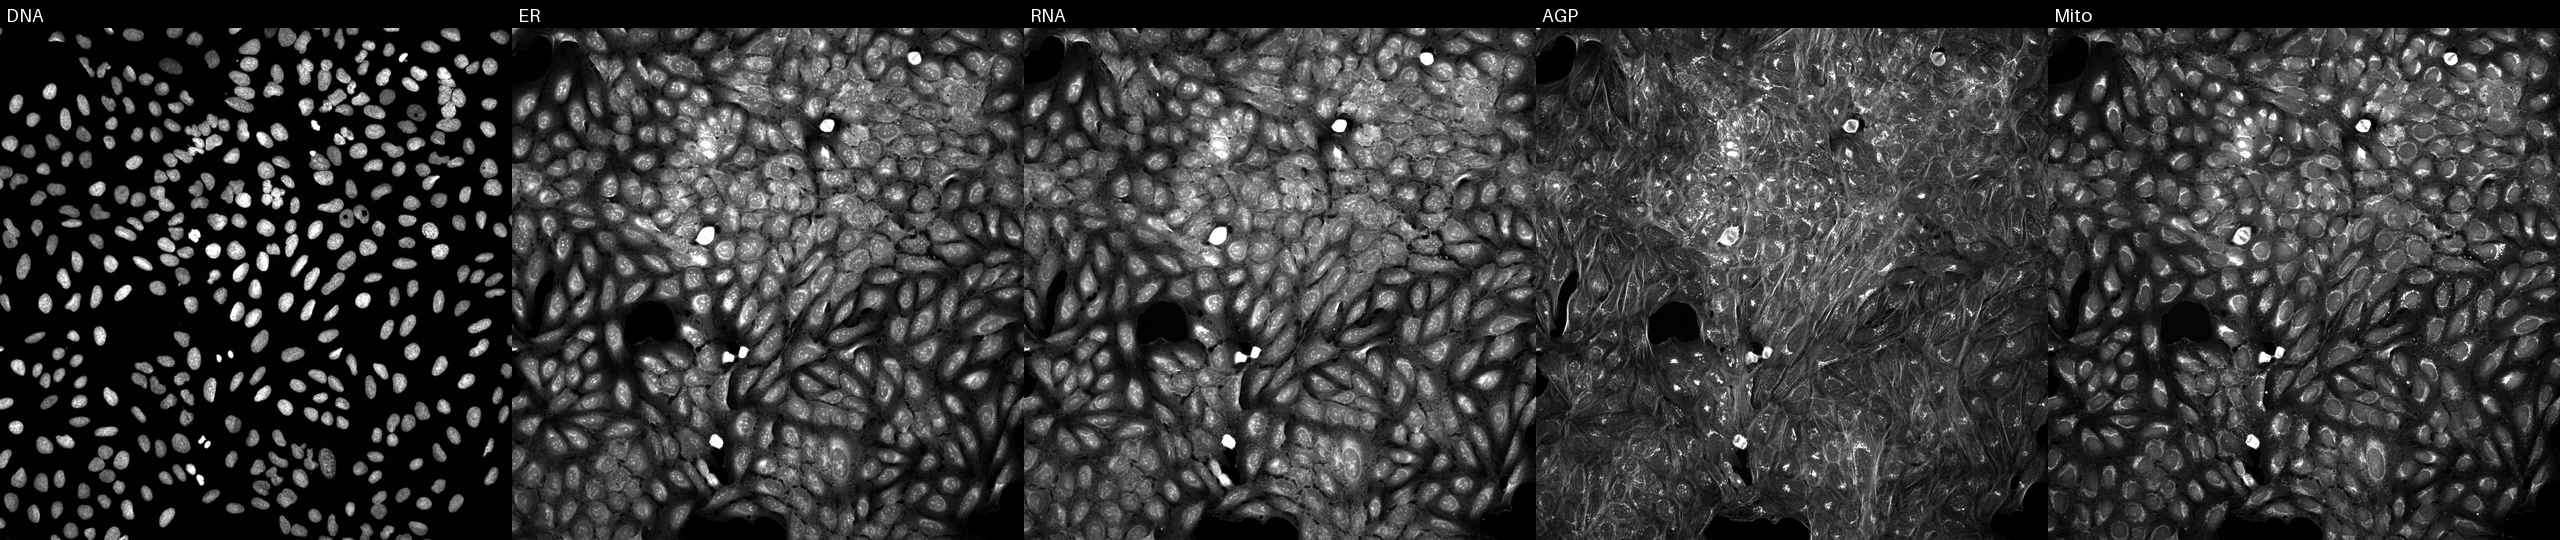
U2OS cells, Cell Painting assay, treated with a small-molecule compound (JUMP id JCP2022_073850). From left to right: DNA, ER, RNA, AGP, and Mito. Each panel is percentile-stretched 16-bit fluorescence. Source 5, plate APTJUM106, well C17.